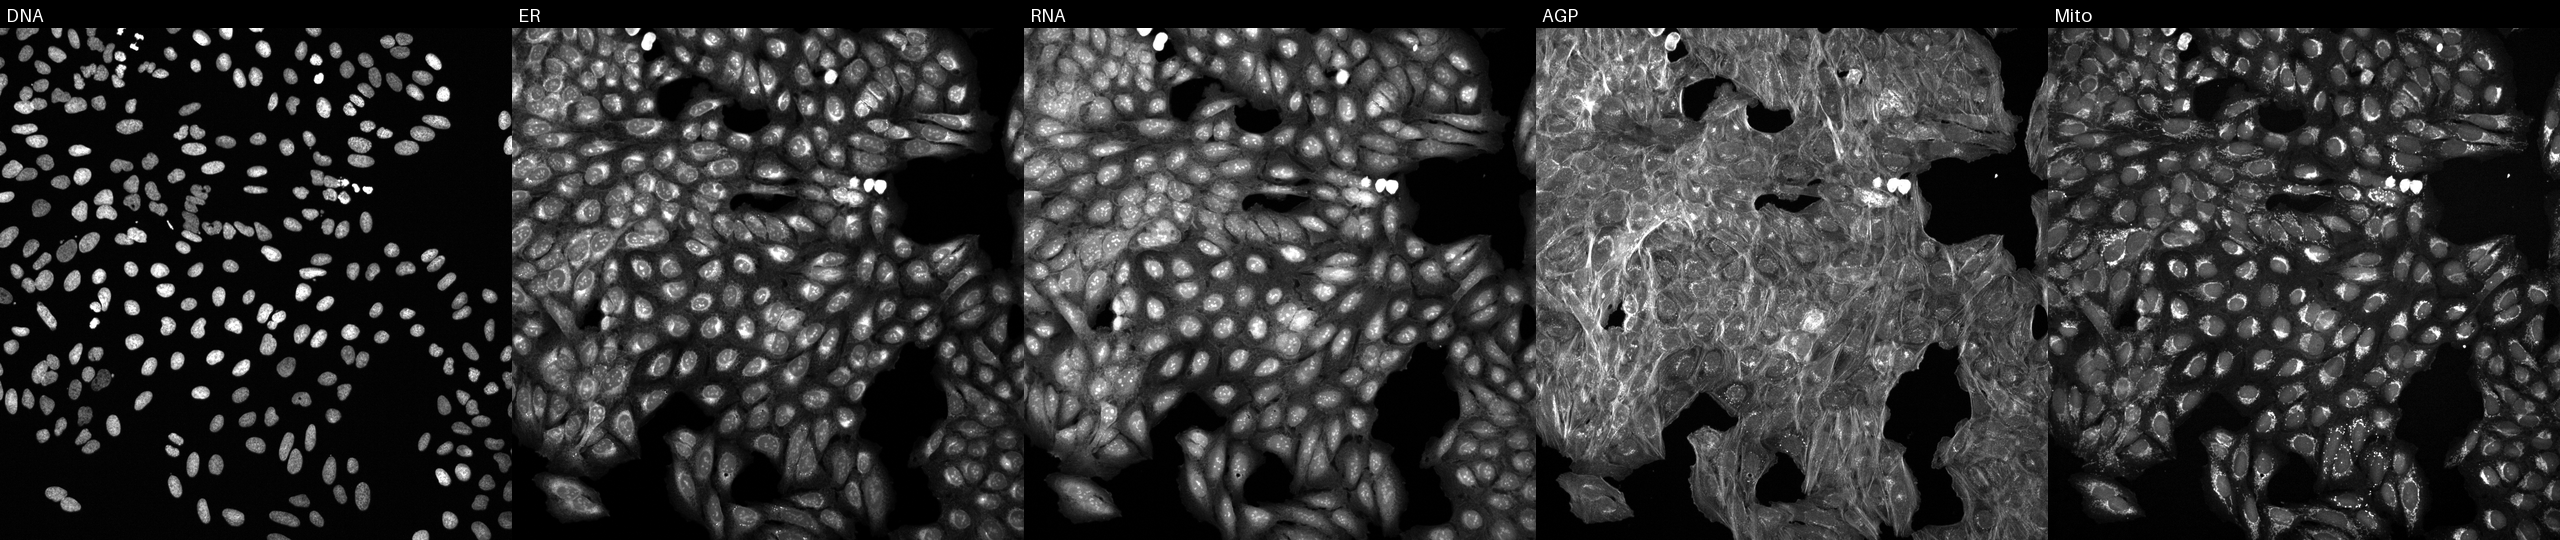
U2OS cells, Cell Painting assay, perturbed with a small-molecule compound. Channels (left→right): Hoechst 33342, concanavalin A, SYTO 14, phalloidin and WGA, MitoTracker. Each panel is percentile-stretched 16-bit fluorescence. Source 6, plate 110000294901, well B23.